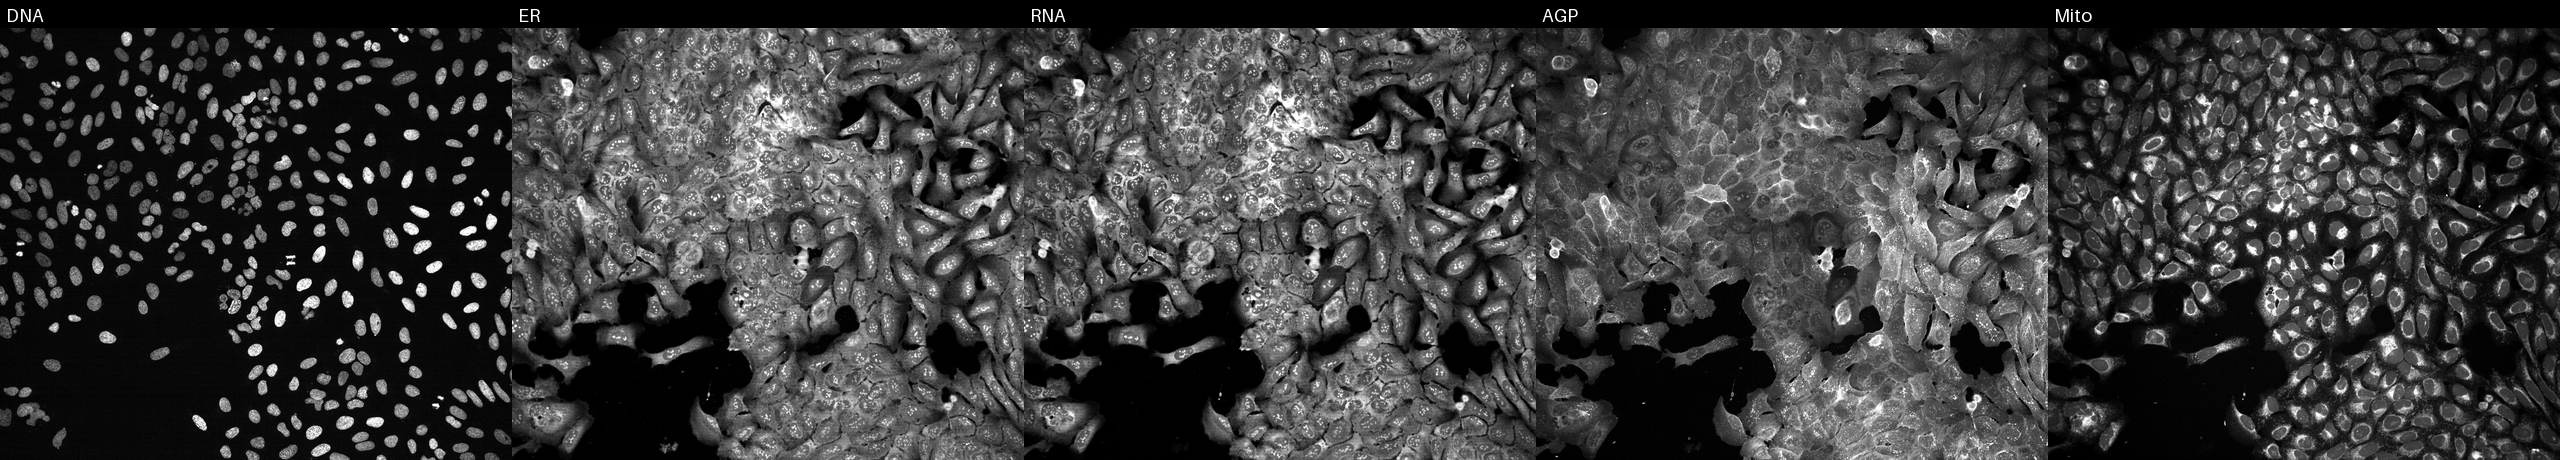
U2OS cells, Cell Painting assay, with ADAM7 knocked out by CRISPR (JUMP id JCP2022_800182). The five panels, left to right, show Hoechst 33342, concanavalin A, SYTO 14, phalloidin and WGA, MitoTracker. Each panel is percentile-stretched 16-bit fluorescence.